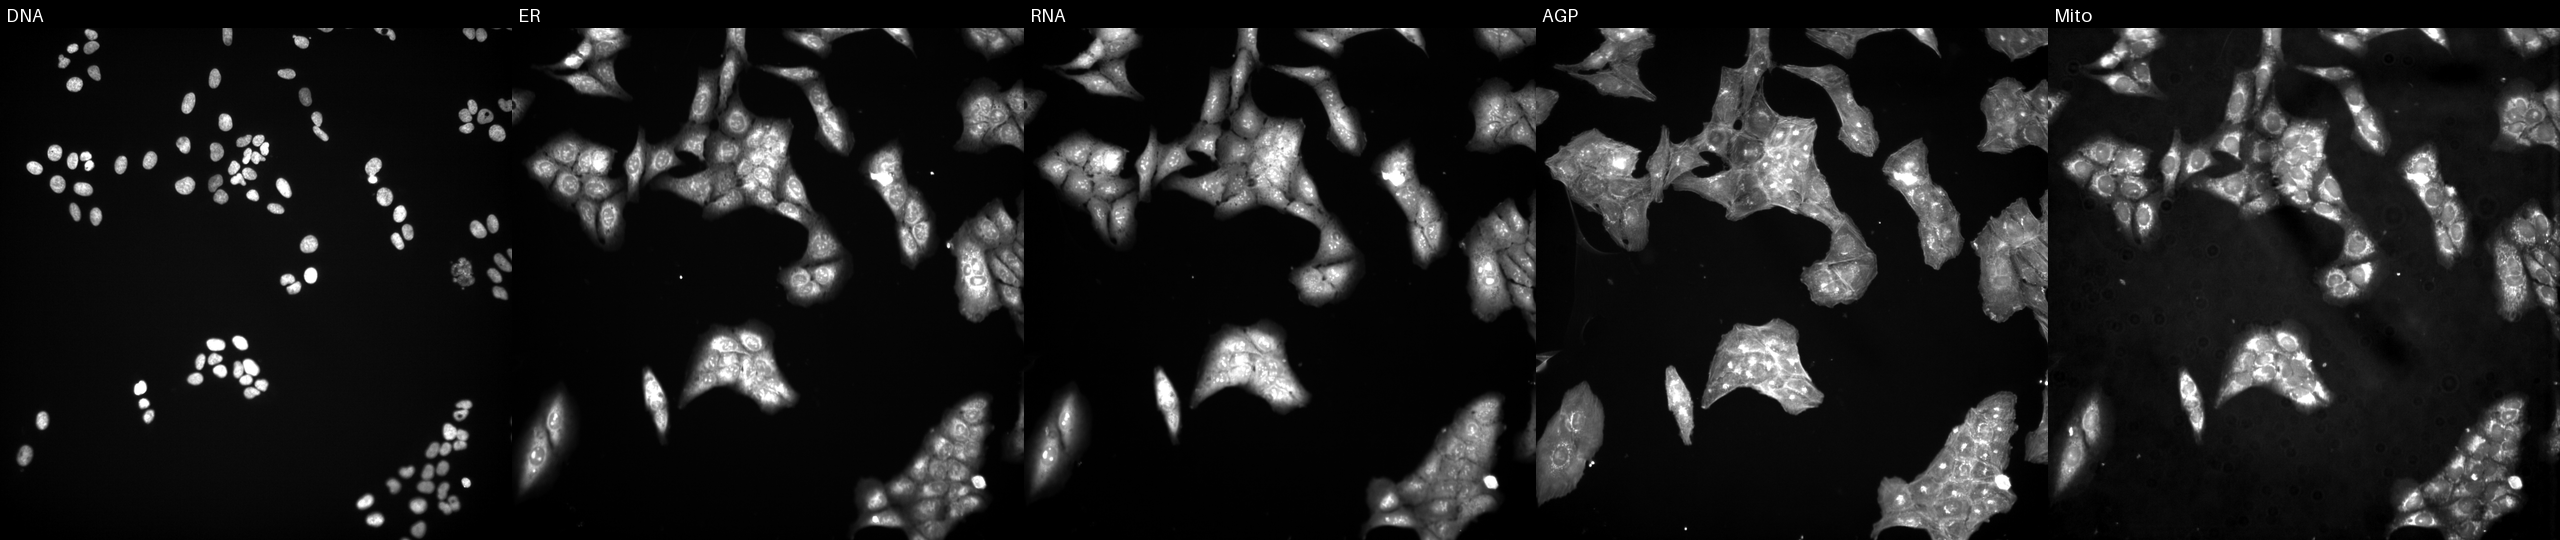
High-content fluorescence microscopy (Cell Painting). Cell line: U2OS. Perturbation: treated with a small-molecule compound (InChIKey LNFZRMDSZJCZTG-UHFFFAOYSA-N) (JUMP id JCP2022_050516). Channels (left→right): Hoechst 33342, concanavalin A, SYTO 14, phalloidin and WGA, MitoTracker. Source 3, plate JCPQC053, well P23.